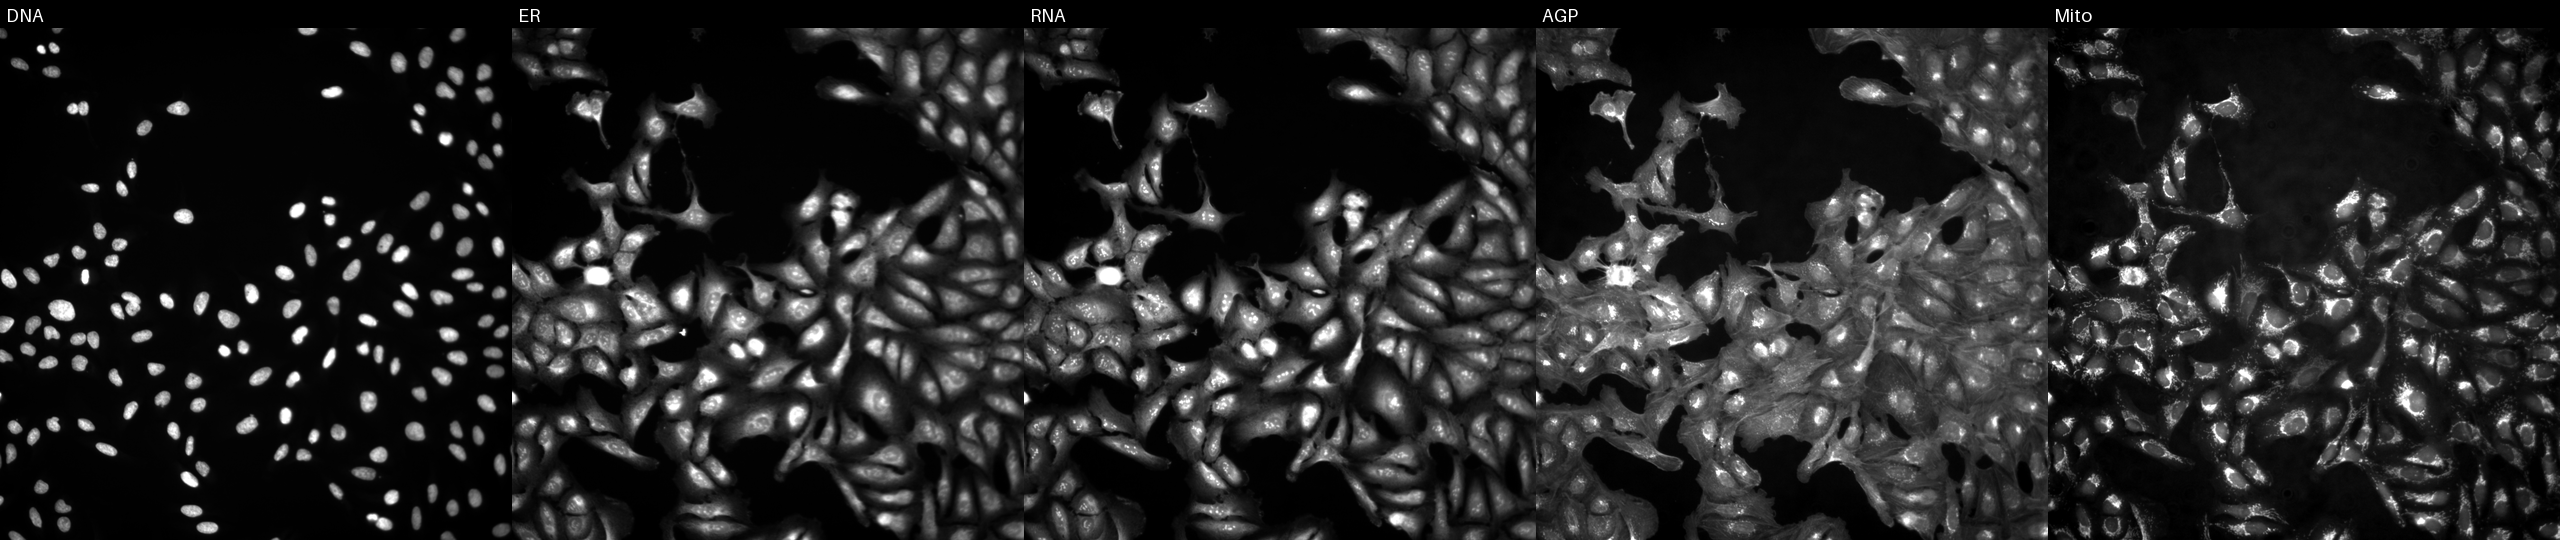
This image strip shows the five Cell Painting channels for a single field of U2OS cells in an empty control well (no perturbation) (JUMP id JCP2022_999999). Channels (left→right): DNA (nuclei); ER (endoplasmic reticulum); RNA (nucleoli and cytoplasmic RNA); AGP (actin cytoskeleton, Golgi, and plasma membrane); Mito (mitochondria). Source 4, plate BR00124793, well M17.